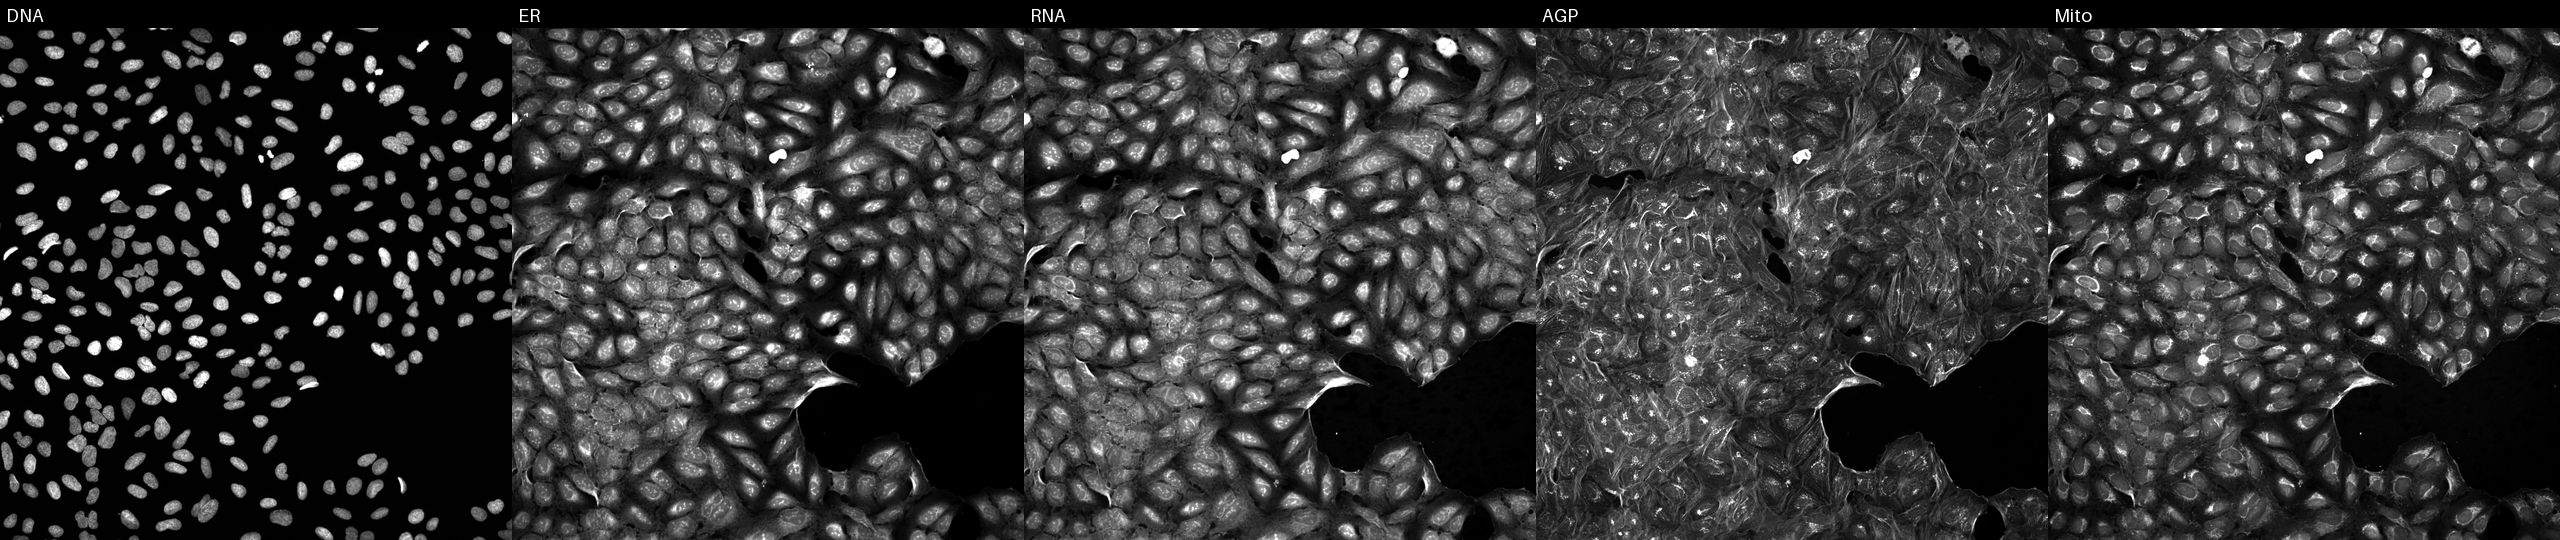
High-content fluorescence microscopy (Cell Painting). Cell line: U2OS. Perturbation: exposed to a small-molecule compound (InChIKey UOWCOPUNLJJFCU-UHFFFAOYSA-N) (JUMP id JCP2022_090577). The five panels, left to right, show Hoechst 33342, concanavalin A, SYTO 14, phalloidin and WGA, MitoTracker.